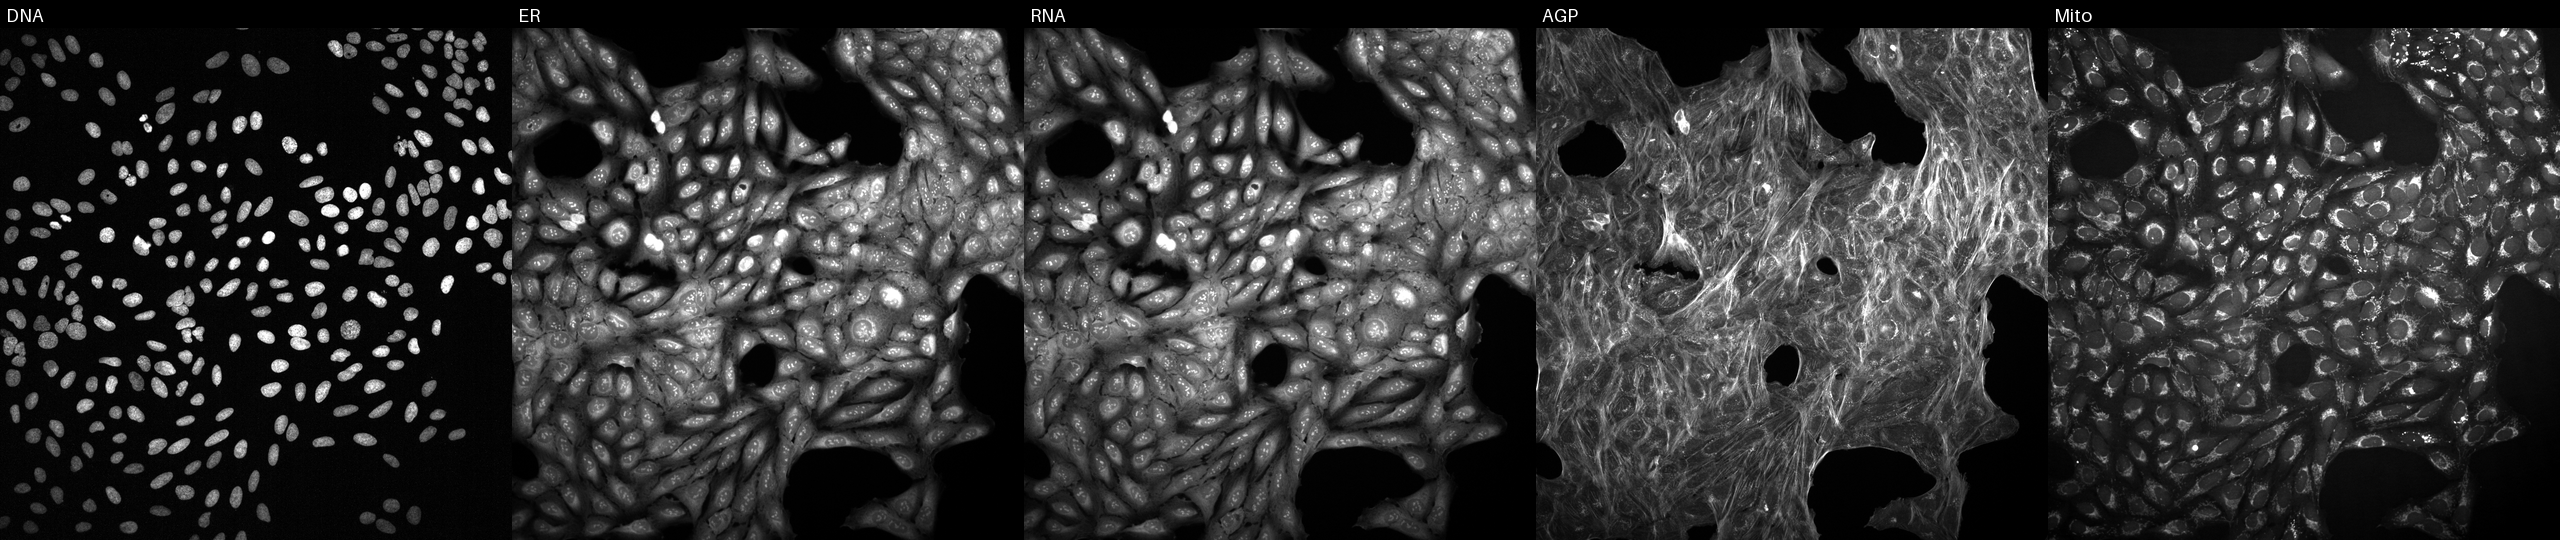
High-content fluorescence microscopy (Cell Painting). Cell line: U2OS. Perturbation: exposed to a small-molecule compound (InChIKey VUMZOHYJJISIAI-UHFFFAOYSA-N) [SMILES: O=c1[nH]ncn1-c1ccc(Oc2ncc(C(F)(F)F)cc2Cl)cc1]. The five panels, left to right, show DNA (nuclei); ER (endoplasmic reticulum); RNA (nucleoli and cytoplasmic RNA); AGP (actin cytoskeleton, Golgi, and plasma membrane); Mito (mitochondria). Source 2, plate 1053601763, well A14.